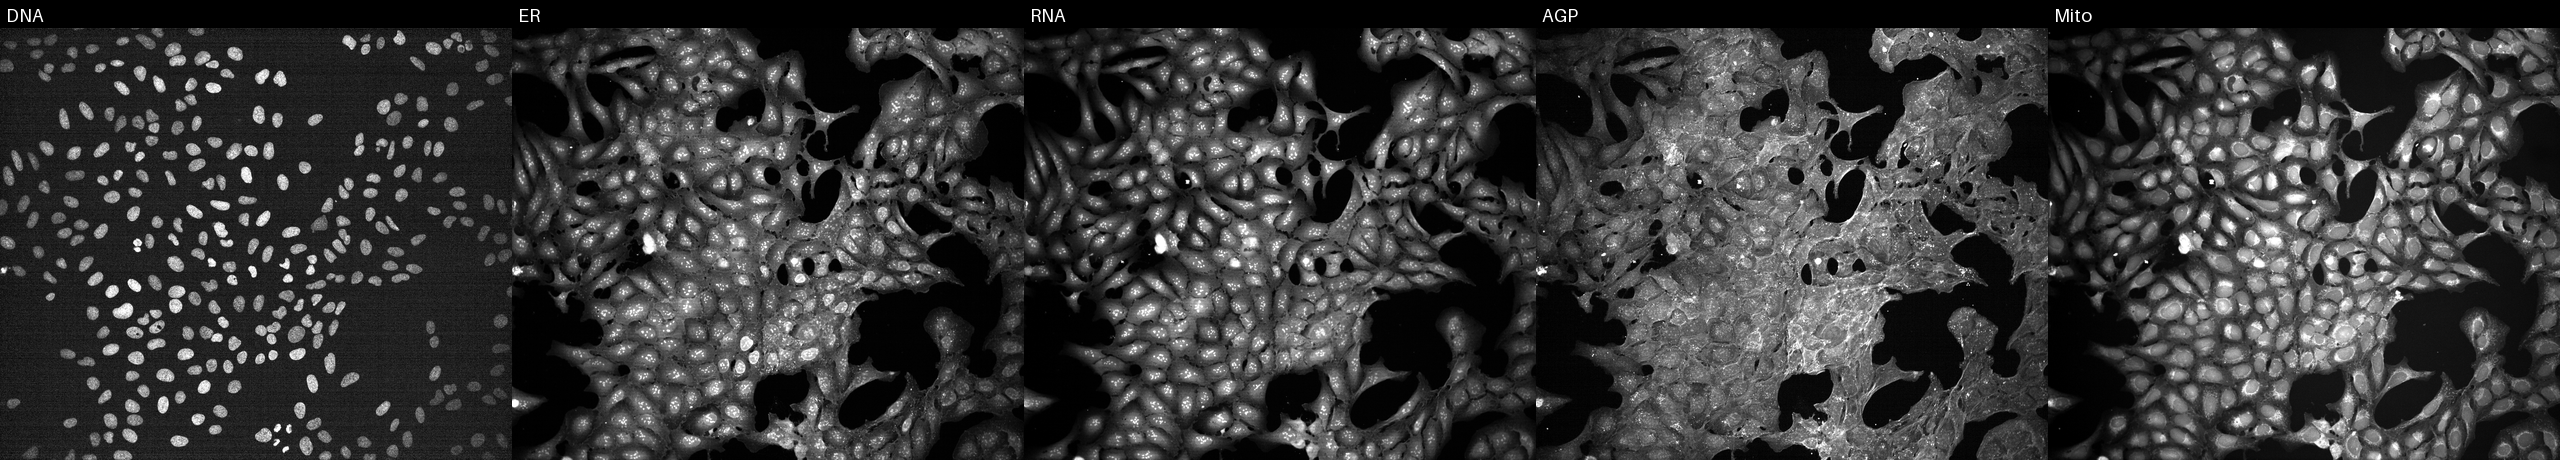
Five-channel Cell Painting image of U2OS cells treated with a small-molecule compound (InChIKey HFNKQEVNSGCOJV-UHFFFAOYSA-N) (JUMP id JCP2022_029868). Panels show, left to right, Hoechst 33342, concanavalin A, SYTO 14, phalloidin and WGA, MitoTracker.